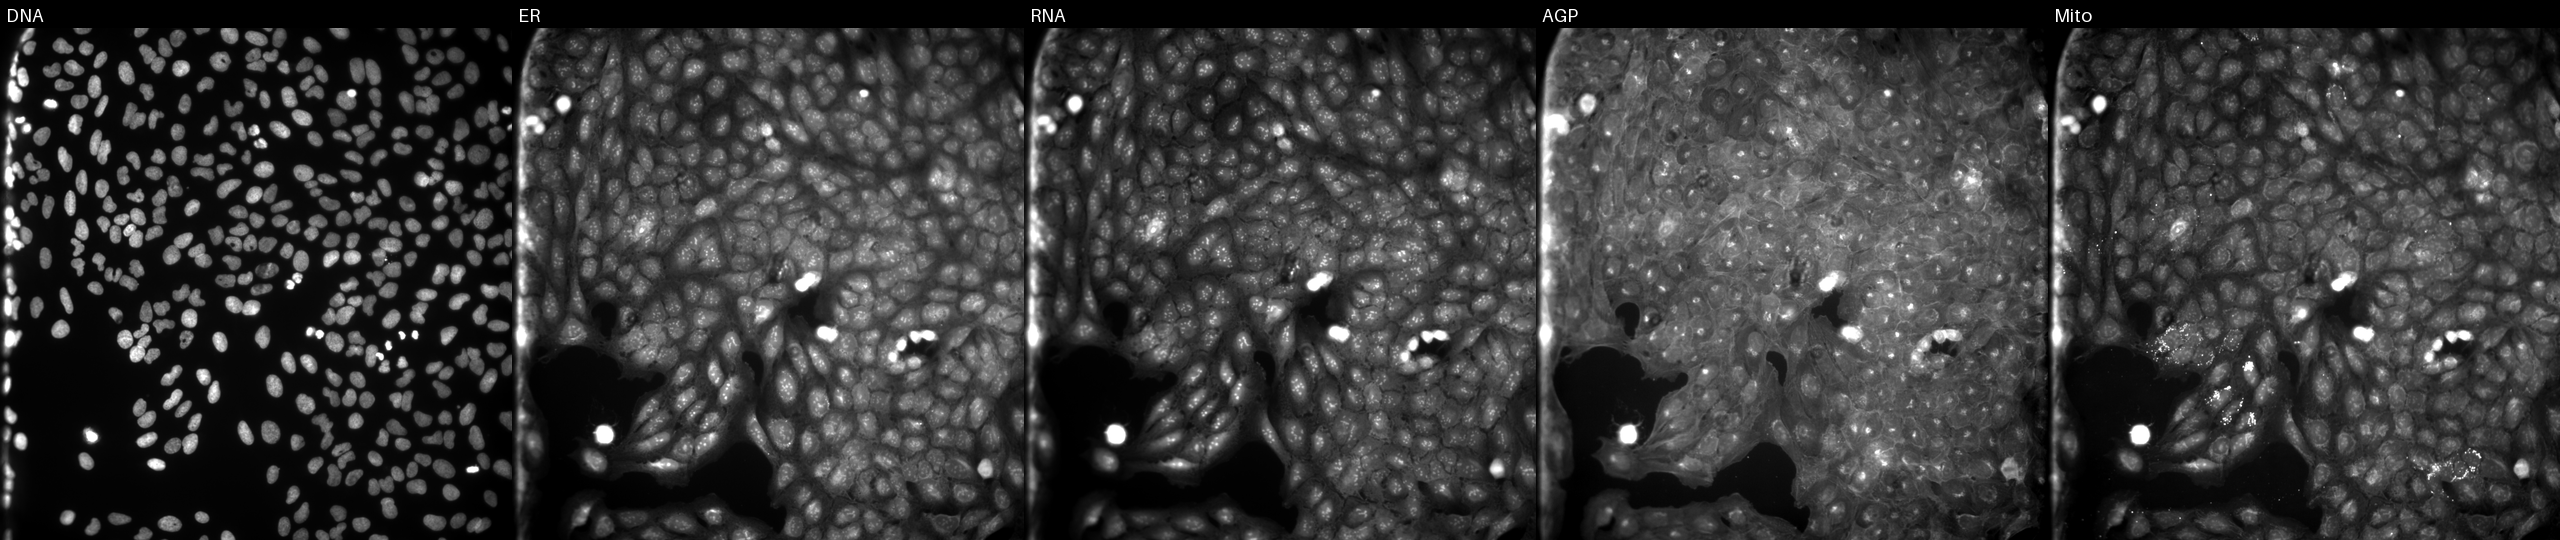
Five-channel Cell Painting image of U2OS cells exposed to the positive-control compound quinidine. From left to right: DNA, ER, RNA, AGP, and Mito. Source 9, plate GR00003381, well W01.